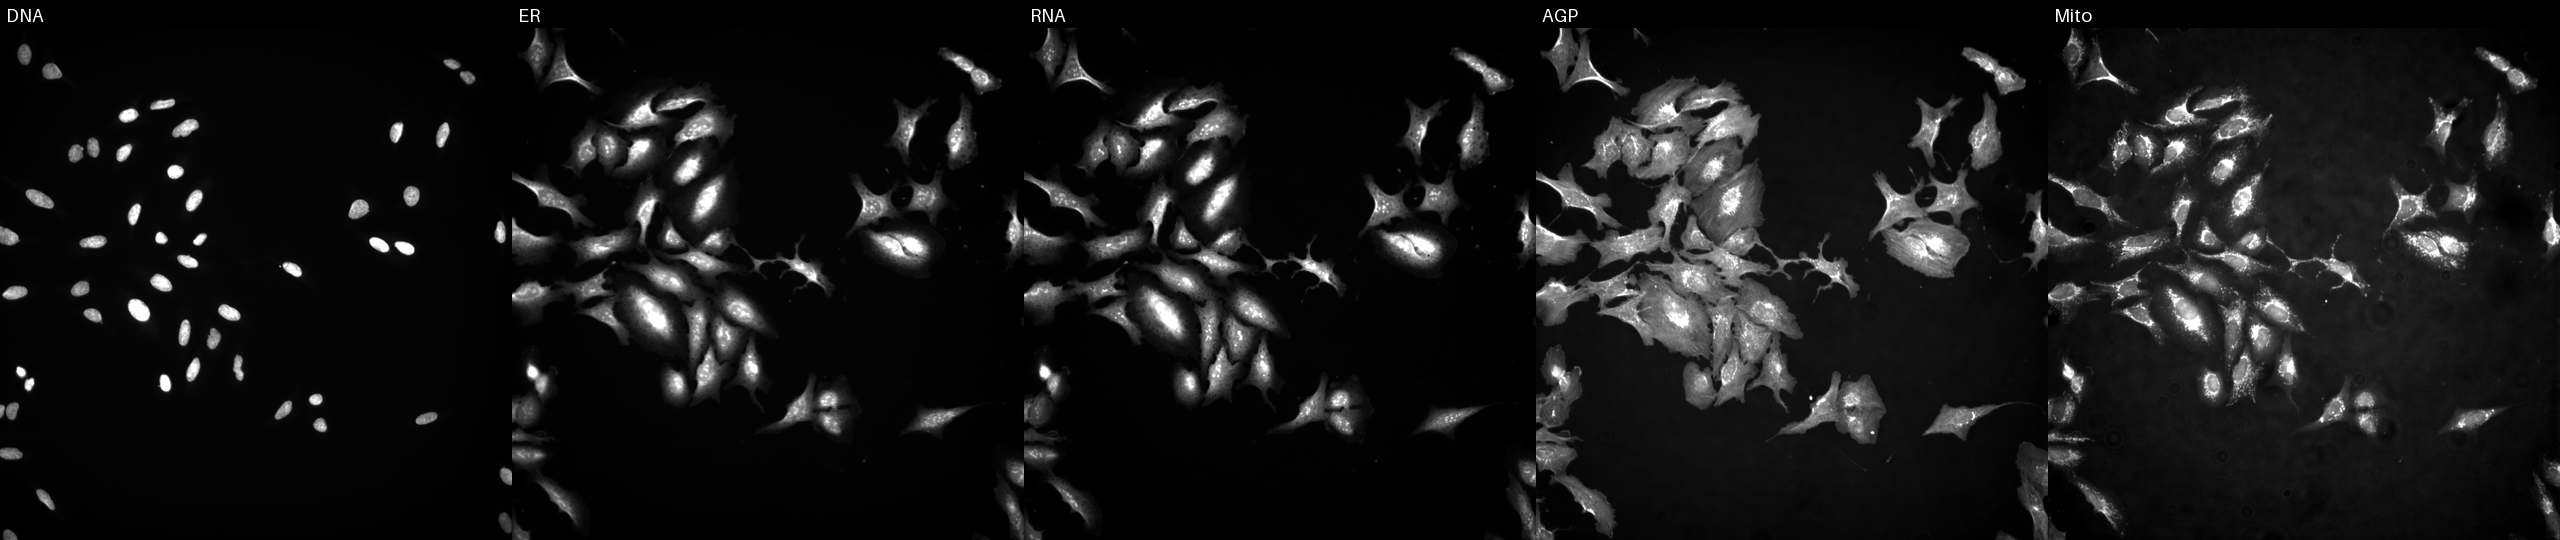
High-content fluorescence microscopy (Cell Painting). Cell line: U2OS. Perturbation: overexpressing JAK3 via ORF transduction. Panels show, left to right, Hoechst 33342, concanavalin A, SYTO 14, phalloidin and WGA, MitoTracker. Source 4, plate BR00123945, well O04.